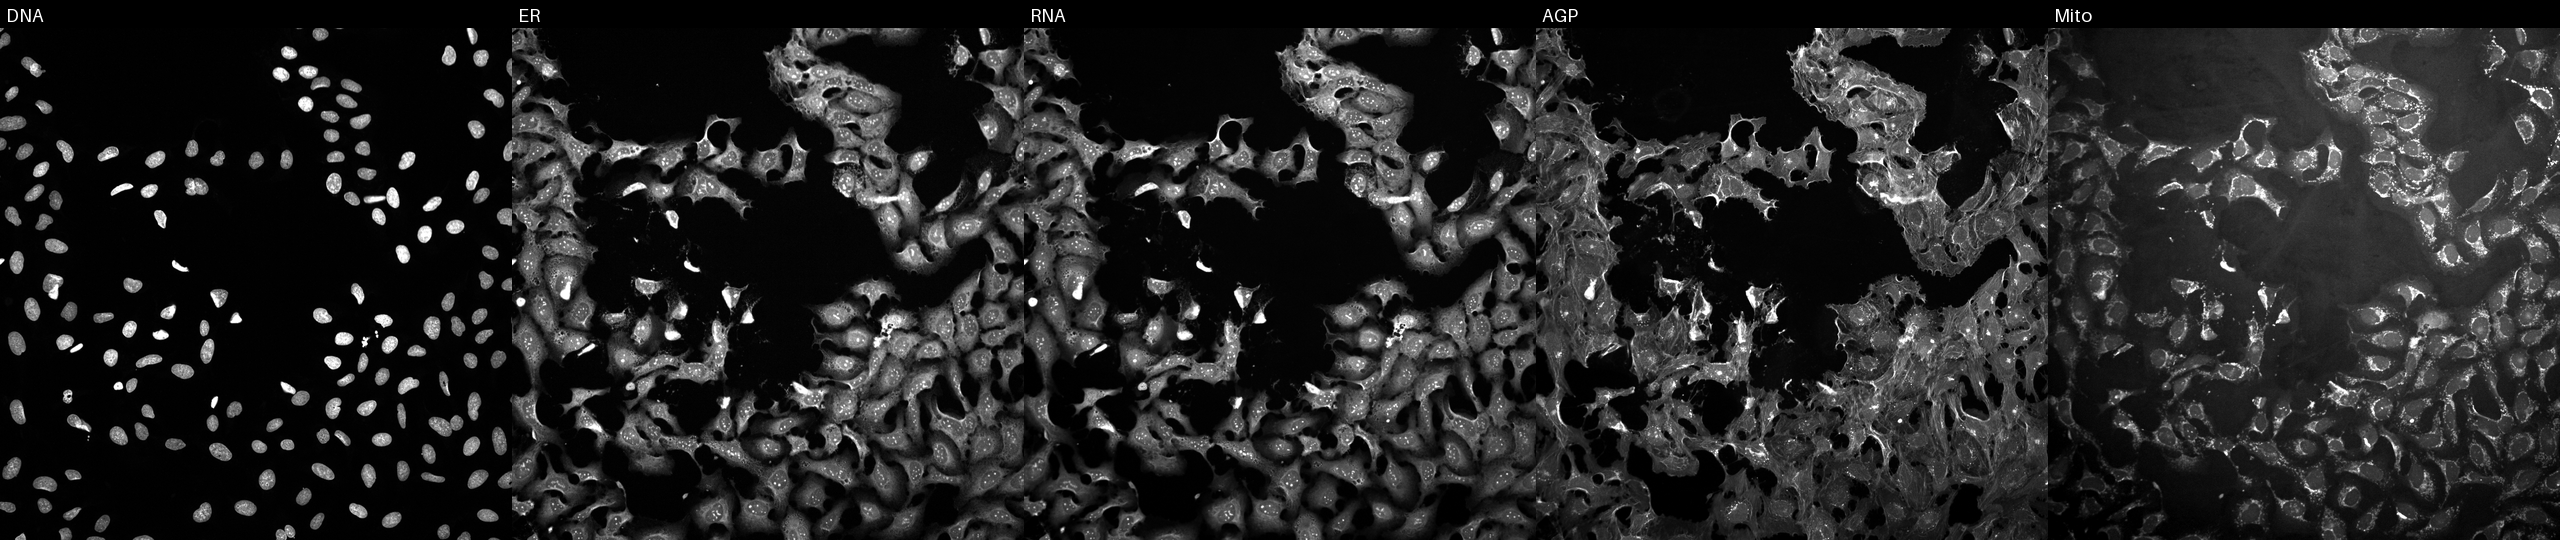
High-content fluorescence microscopy (Cell Painting). Cell line: U2OS. Perturbation: exposed to the positive-control compound FK-866 (JUMP id JCP2022_046054). Channels (left→right): Hoechst 33342, concanavalin A, SYTO 14, phalloidin and WGA, MitoTracker.